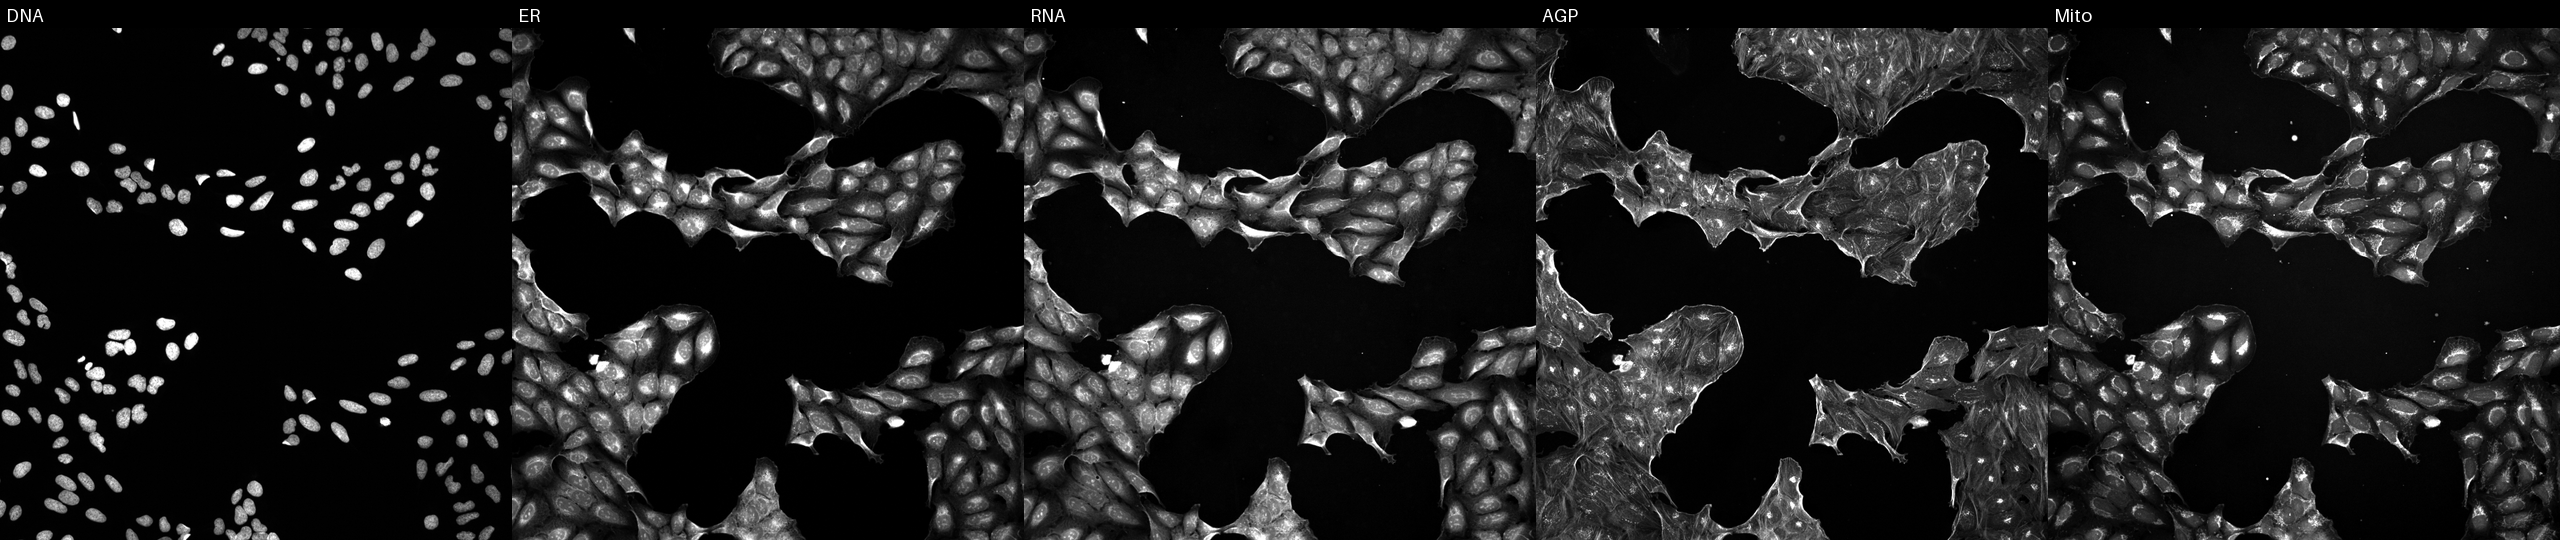
The five panels, left to right, show DNA, ER, RNA, AGP, and Mito. U2OS osteosarcoma cells treated with a small-molecule compound (InChIKey FNYLWPVRPXGIIP-UHFFFAOYSA-N) [SMILES: N=c1[nH]c(=N)c2nc(-c3ccccc3)c(=N)[nH]c2[nH]1]. Cell Painting assay, JUMP-CP dataset.